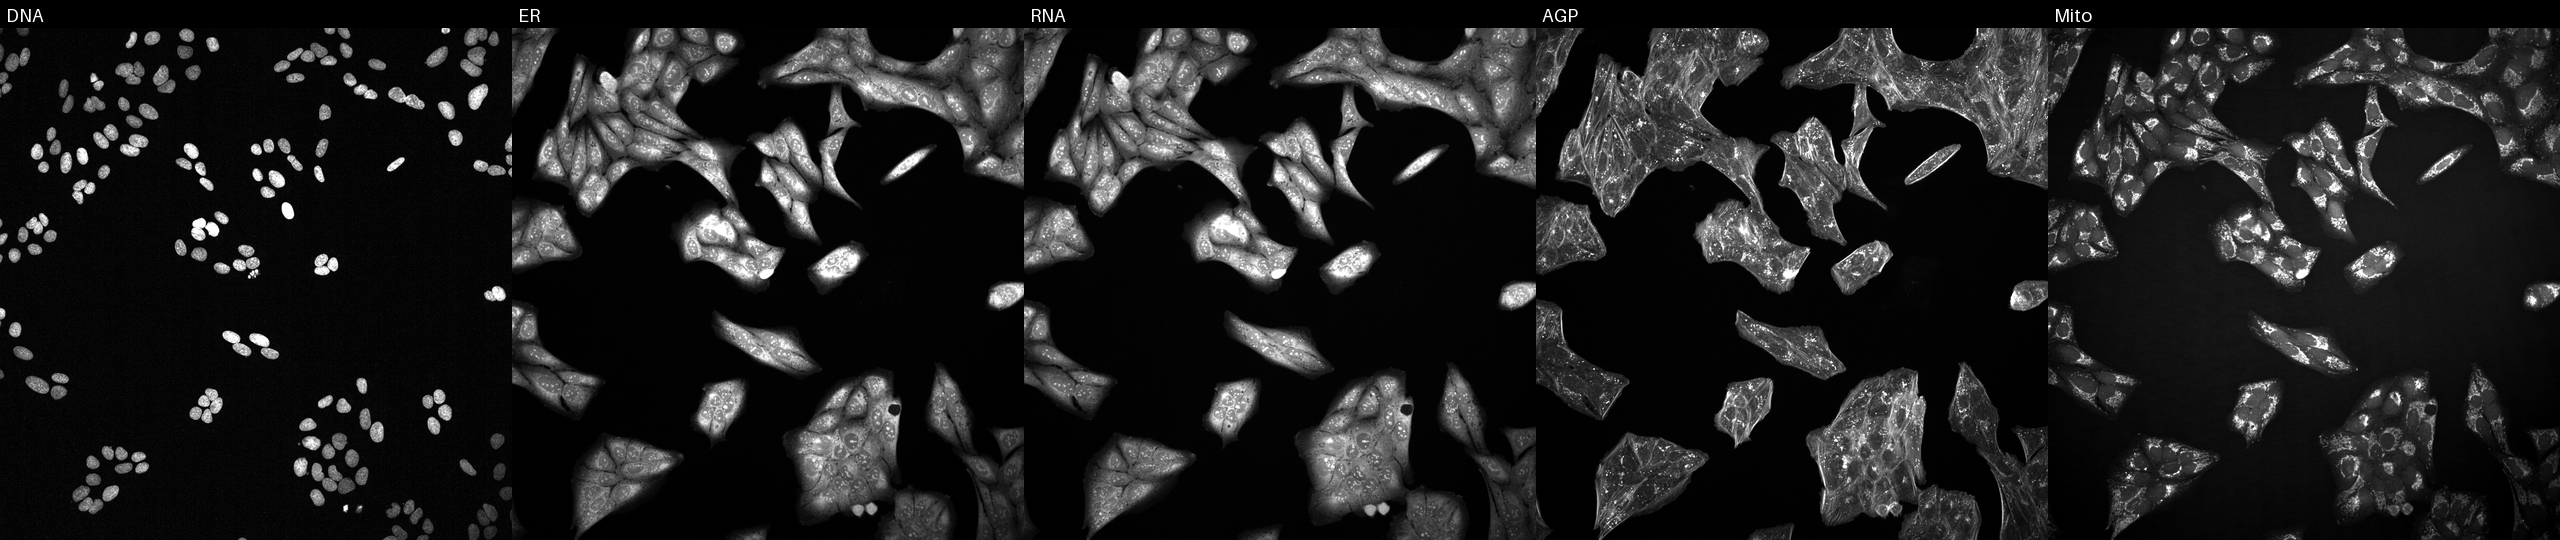
U2OS cells, Cell Painting assay, exposed to a small-molecule compound (InChIKey AECDBHGVIIRMOI-UHFFFAOYSA-N). Panels show, left to right, Hoechst 33342, concanavalin A, SYTO 14, phalloidin and WGA, MitoTracker. Each panel is percentile-stretched 16-bit fluorescence.